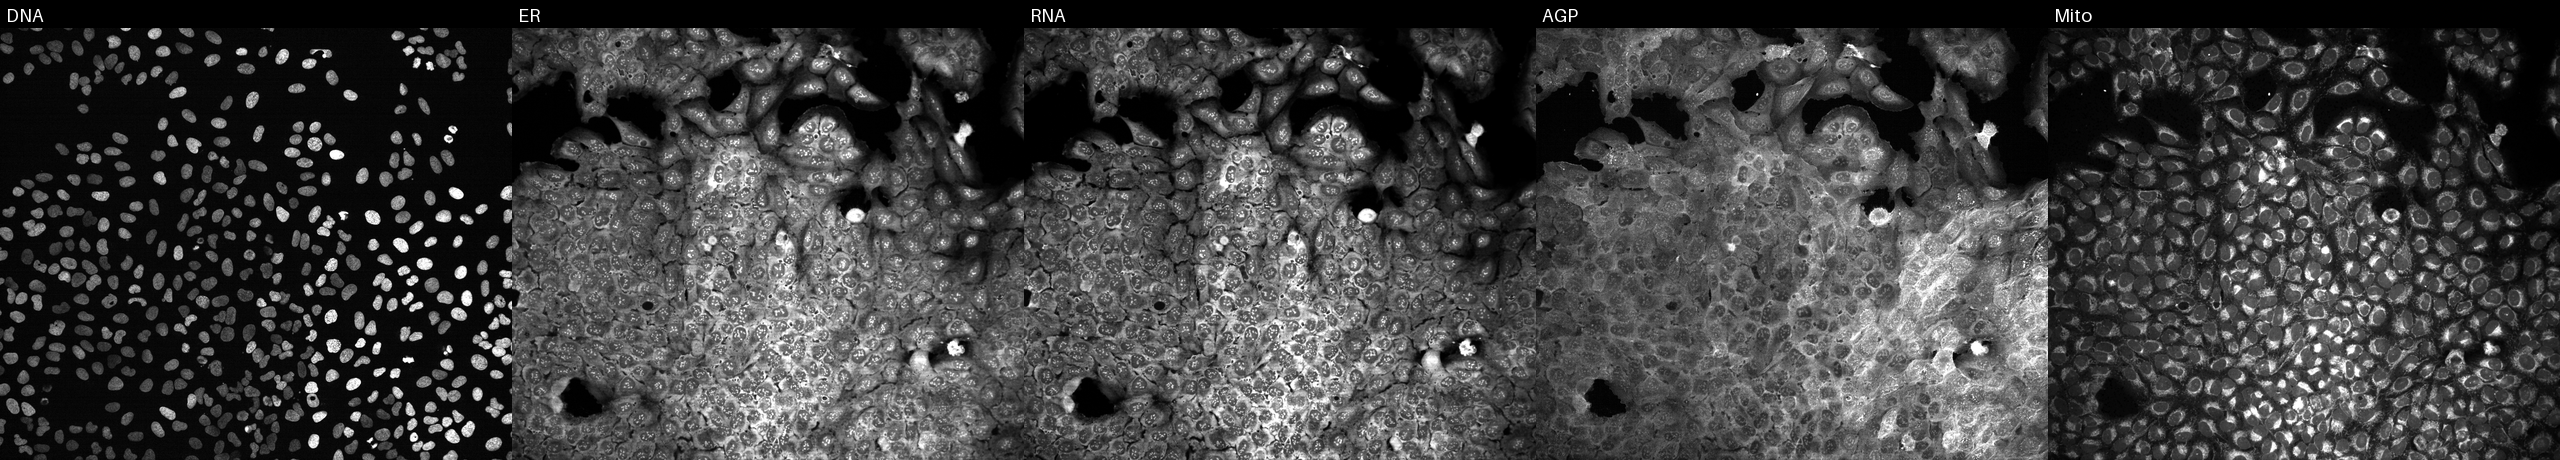
Five-channel Cell Painting image of U2OS cells exposed to DMSO alone as a negative control. Channels (left→right): DNA (nuclei); ER (endoplasmic reticulum); RNA (nucleoli and cytoplasmic RNA); AGP (actin cytoskeleton, Golgi, and plasma membrane); Mito (mitochondria).